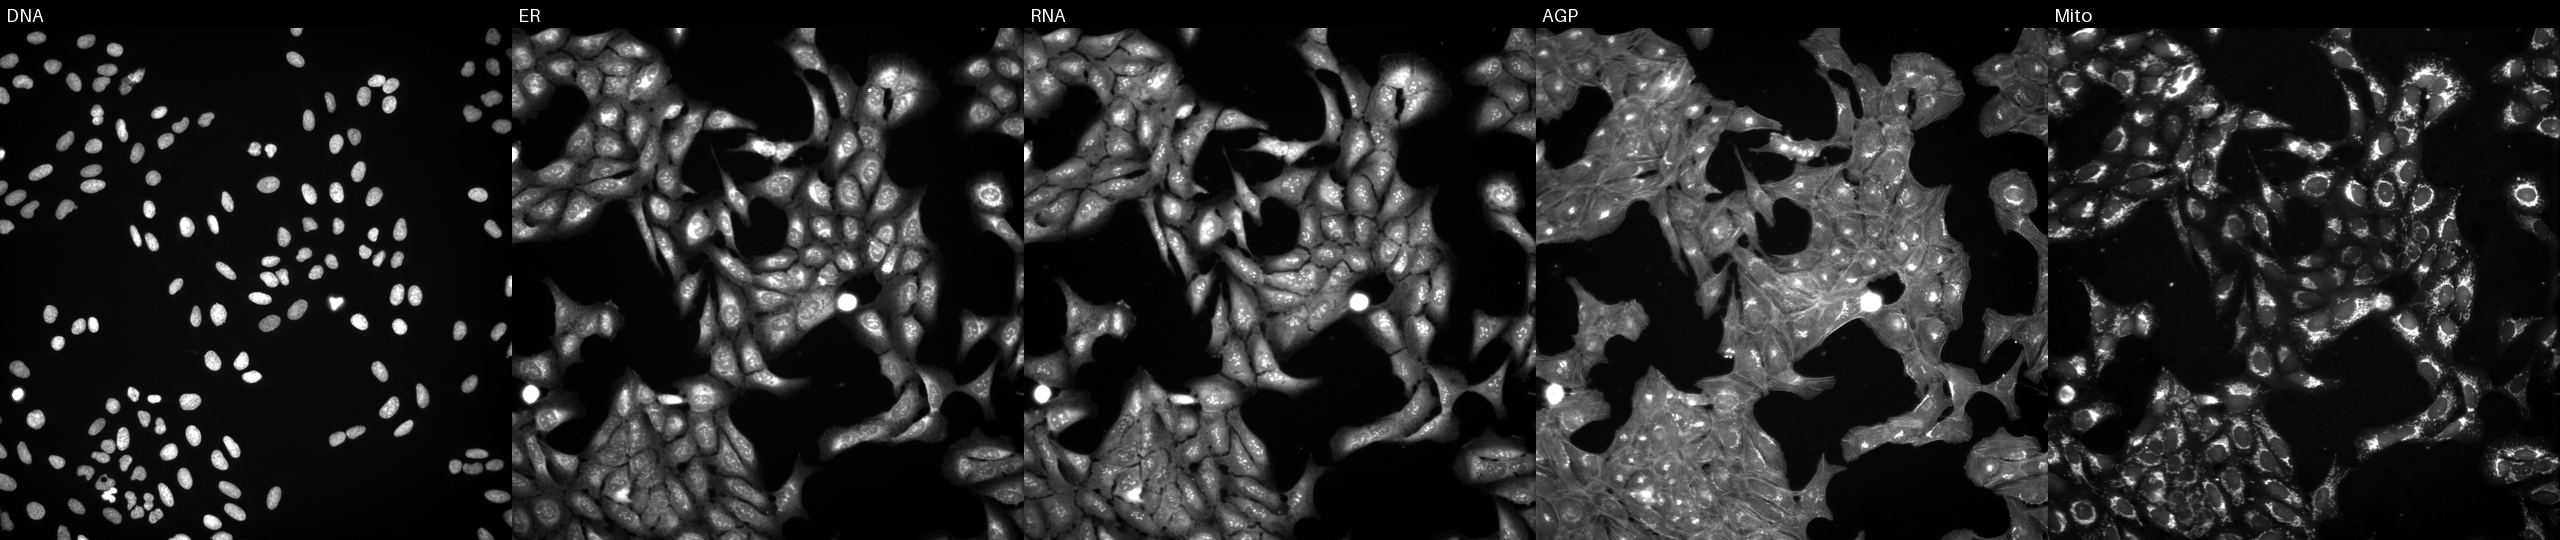
U2OS cells, Cell Painting assay, exposed to a small-molecule compound (InChIKey IPYFRVYXPVUONP-UHFFFAOYSA-N). From left to right: DNA, ER, RNA, AGP, and Mito. Each panel is percentile-stretched 16-bit fluorescence. Source 3, plate BR5867b3, well K06.